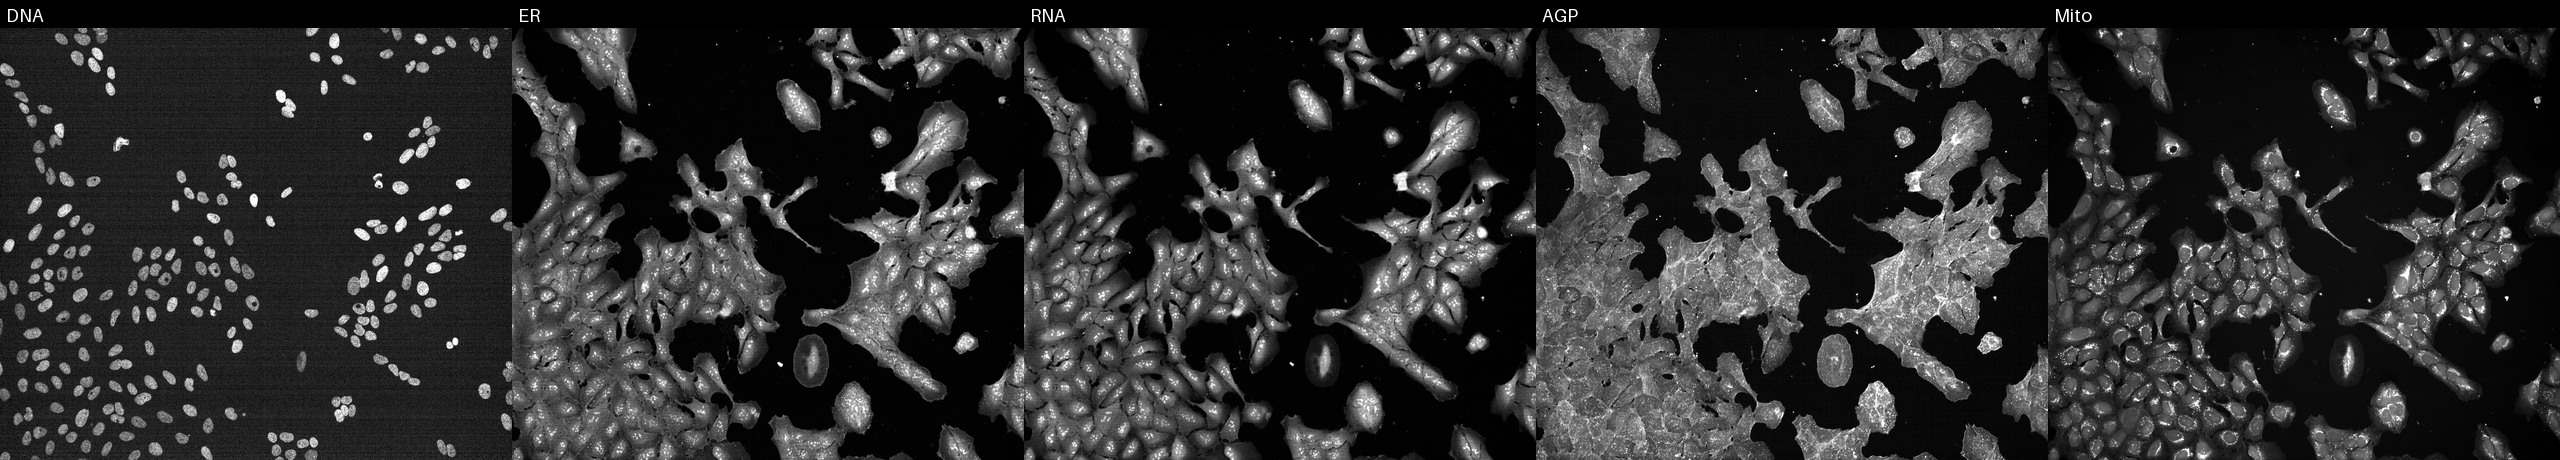
This image strip shows the five Cell Painting channels for a single field of U2OS cells treated with a small-molecule compound (InChIKey WGZOTBUYUFBEPZ-UHFFFAOYSA-N). Channels (left→right): DNA, ER, RNA, AGP, and Mito.